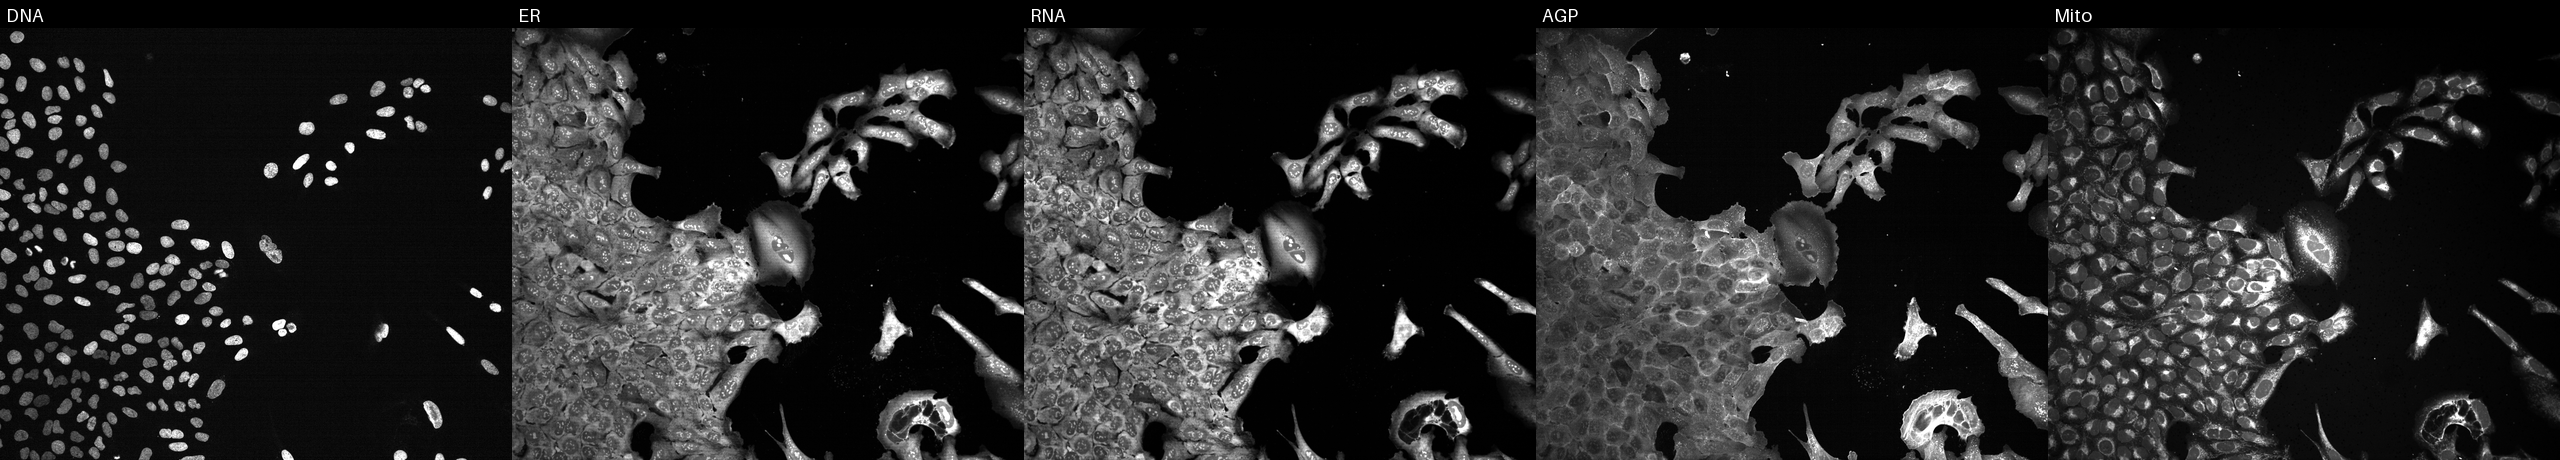
Five-channel Cell Painting image of U2OS cells with a non-targeting CRISPR guide (negative control). Channels (left→right): DNA, ER, RNA, AGP, and Mito.